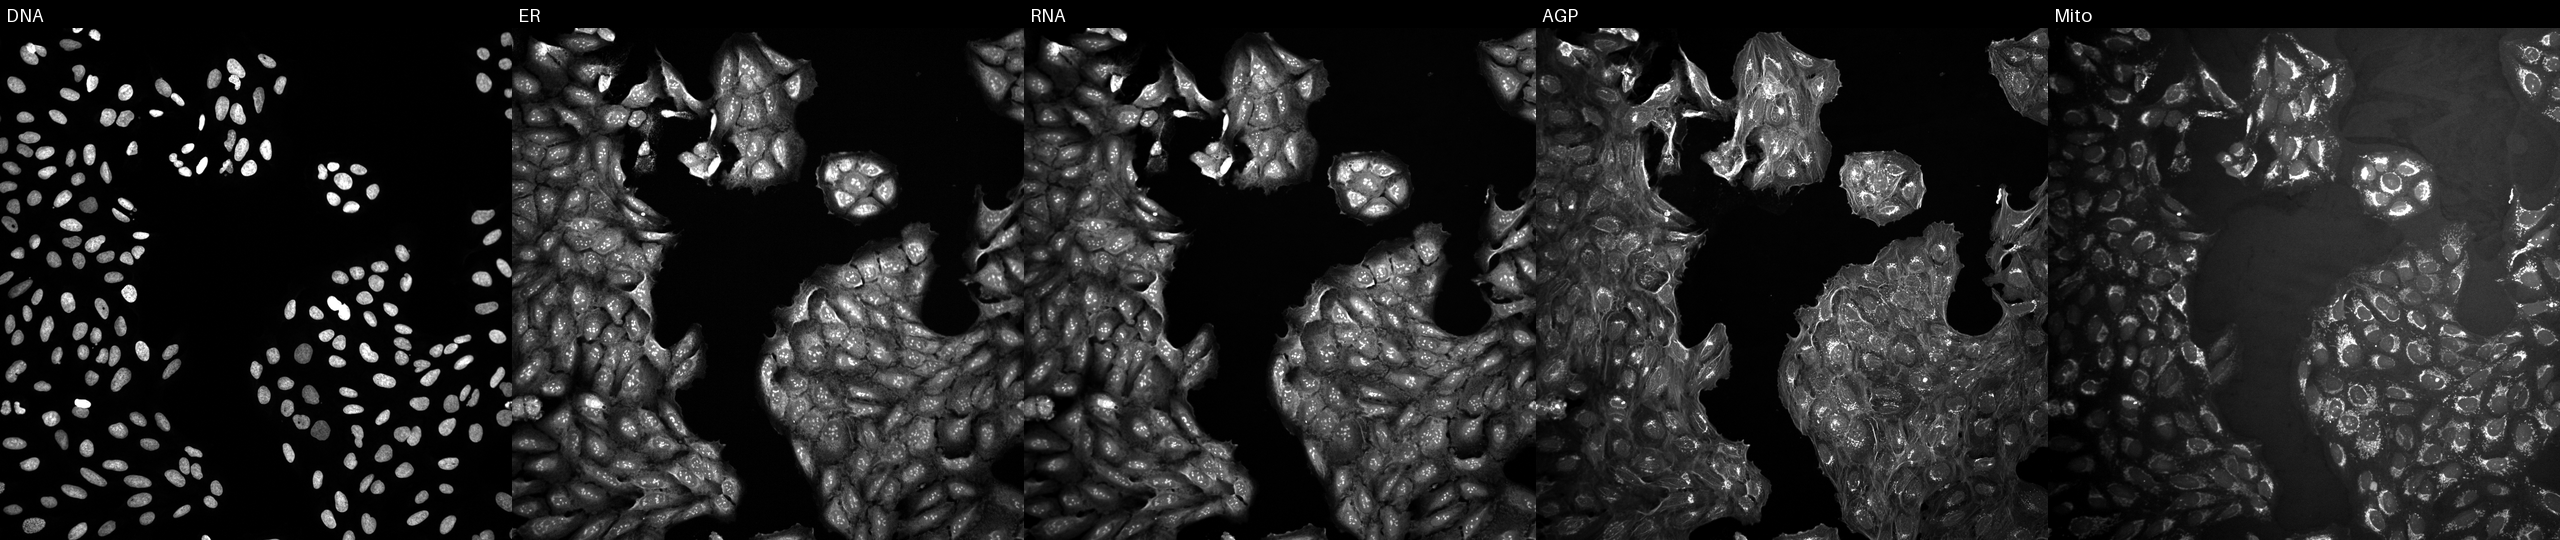
U2OS cells, Cell Painting assay, exposed to DMSO alone as a negative control (JUMP id JCP2022_033924). Panels show, left to right, DNA, ER, RNA, AGP, and Mito. Each panel is percentile-stretched 16-bit fluorescence.